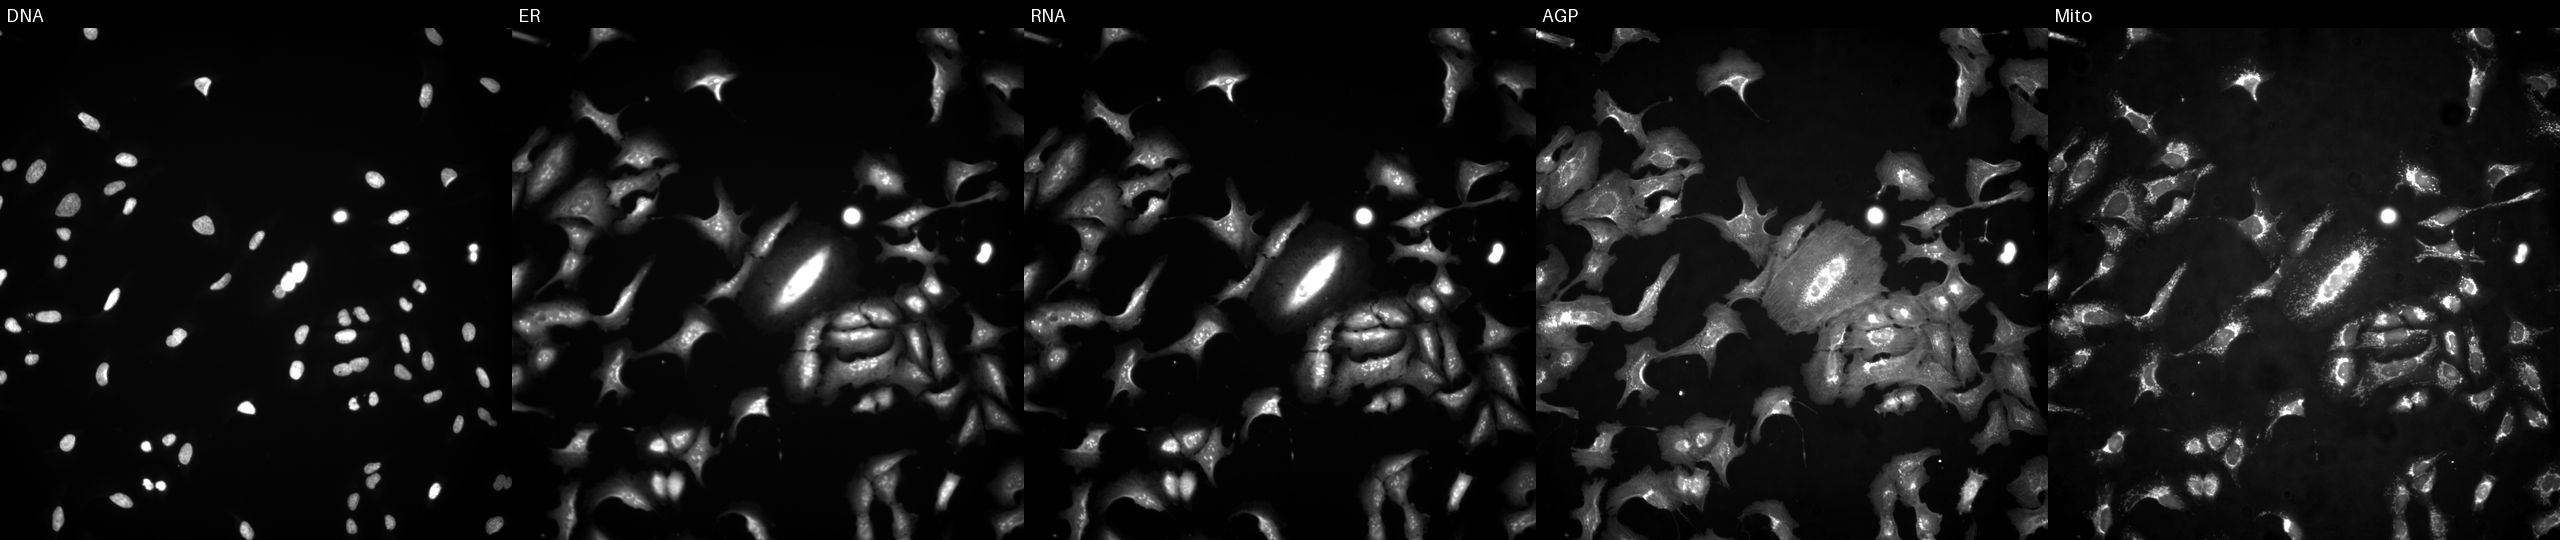
High-content fluorescence microscopy (Cell Painting). Cell line: U2OS. Perturbation: transduced with an ORF construct for ZNF684 (JUMP id JCP2022_912240). Channels (left→right): Hoechst 33342, concanavalin A, SYTO 14, phalloidin and WGA, MitoTracker. Source 4, plate BR00117035, well O06.